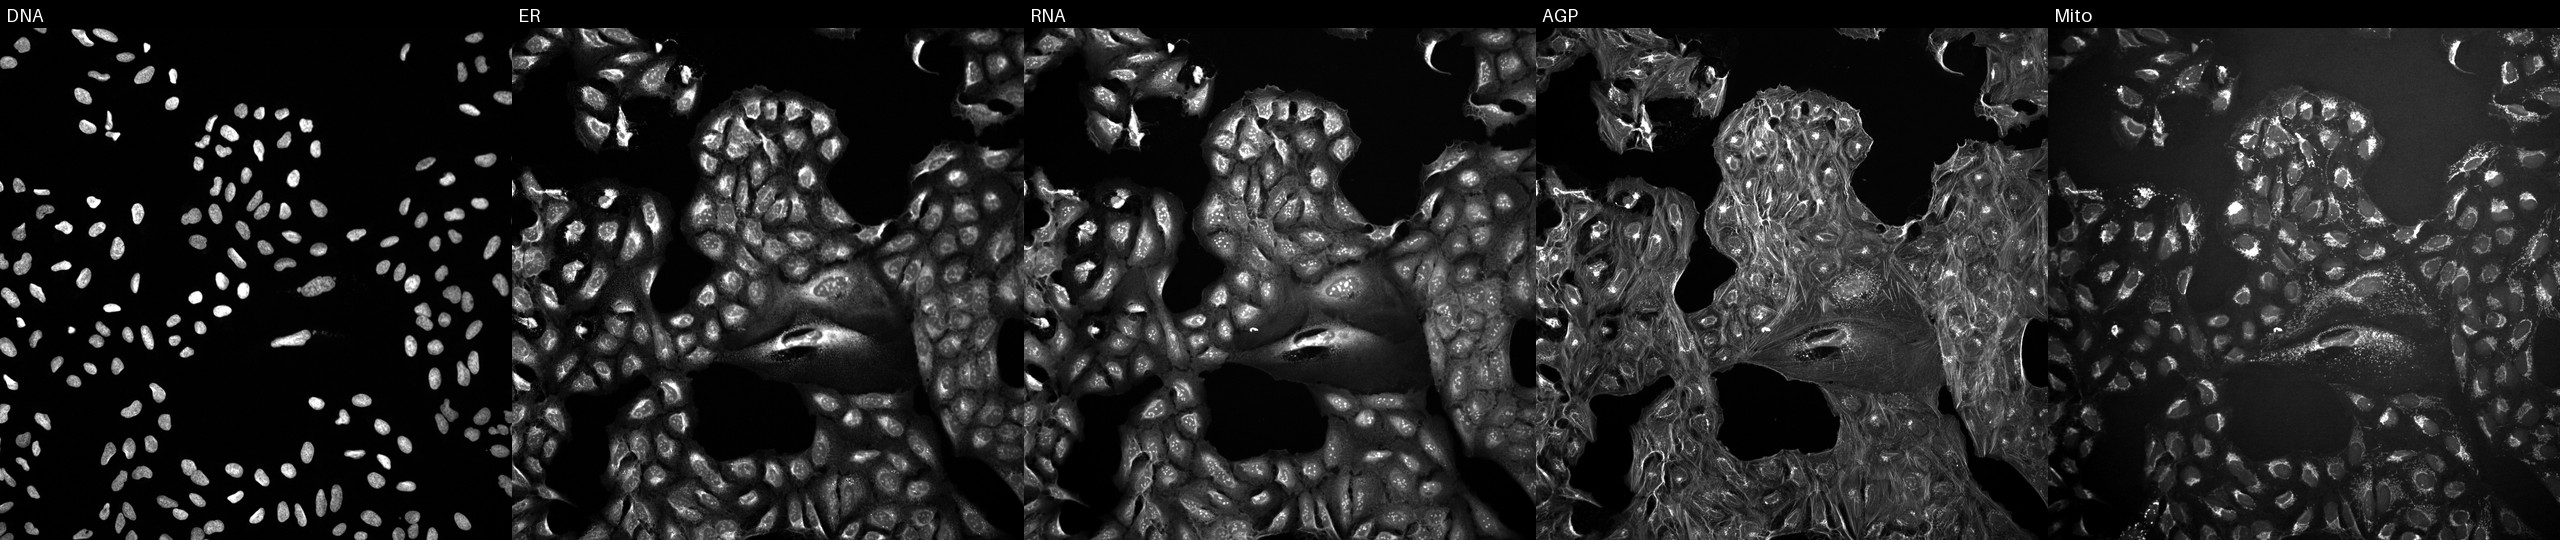
High-content fluorescence microscopy (Cell Painting). Cell line: U2OS. Perturbation: in an empty control well (no perturbation). From left to right: Hoechst 33342, concanavalin A, SYTO 14, phalloidin and WGA, MitoTracker.